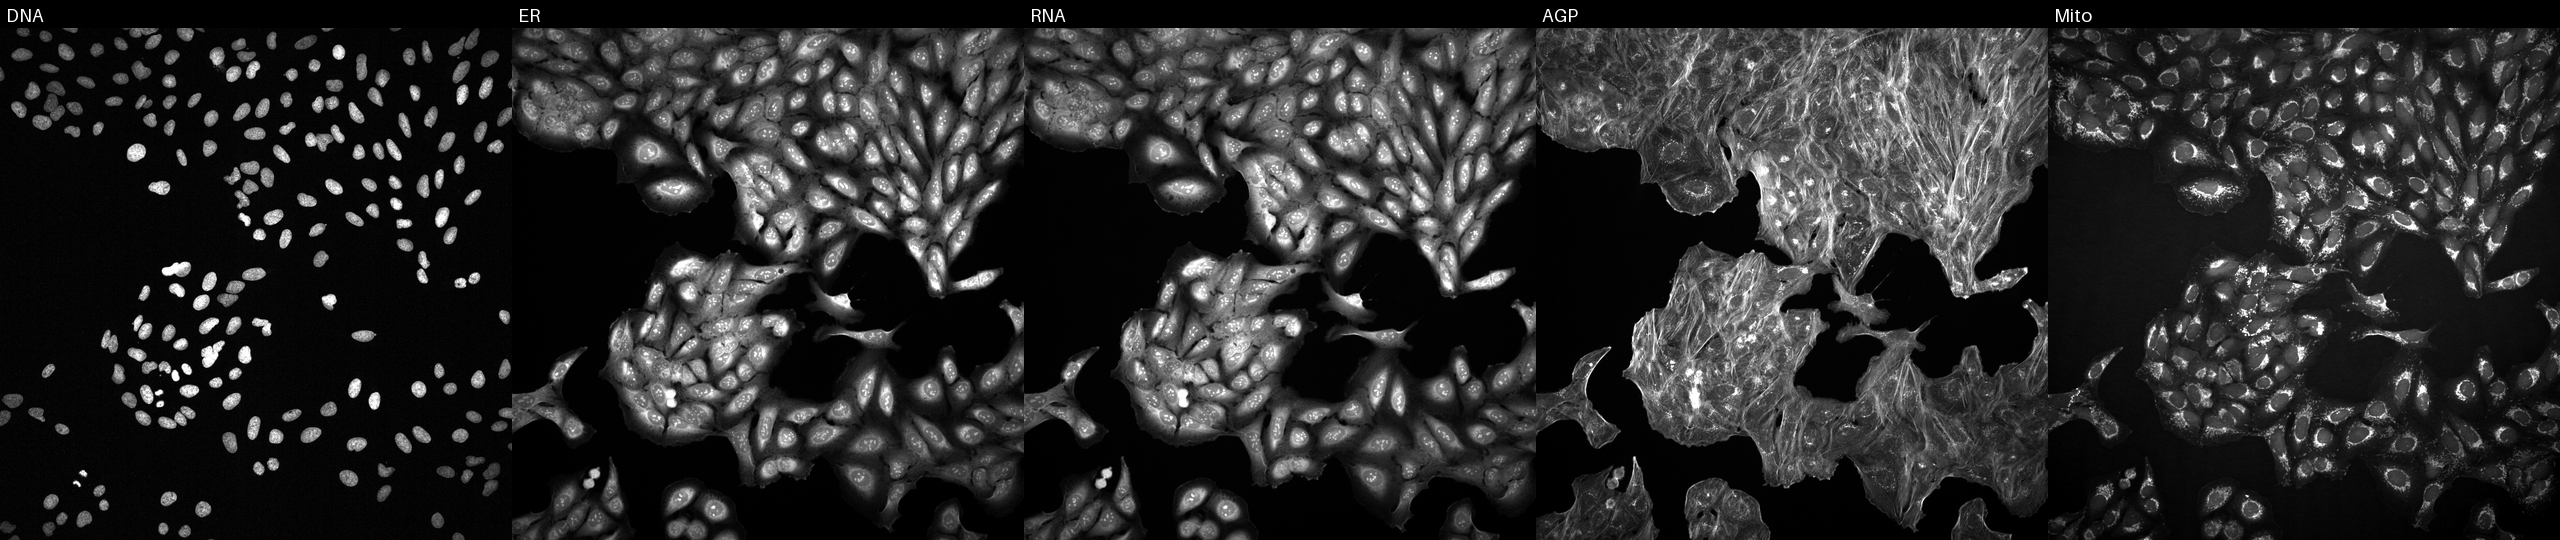
This image strip shows the five Cell Painting channels for a single field of U2OS cells exposed to a small-molecule compound (InChIKey MIOBQMFQHBYTDV-UHFFFAOYSA-N). The five panels, left to right, show DNA, ER, RNA, AGP, and Mito.